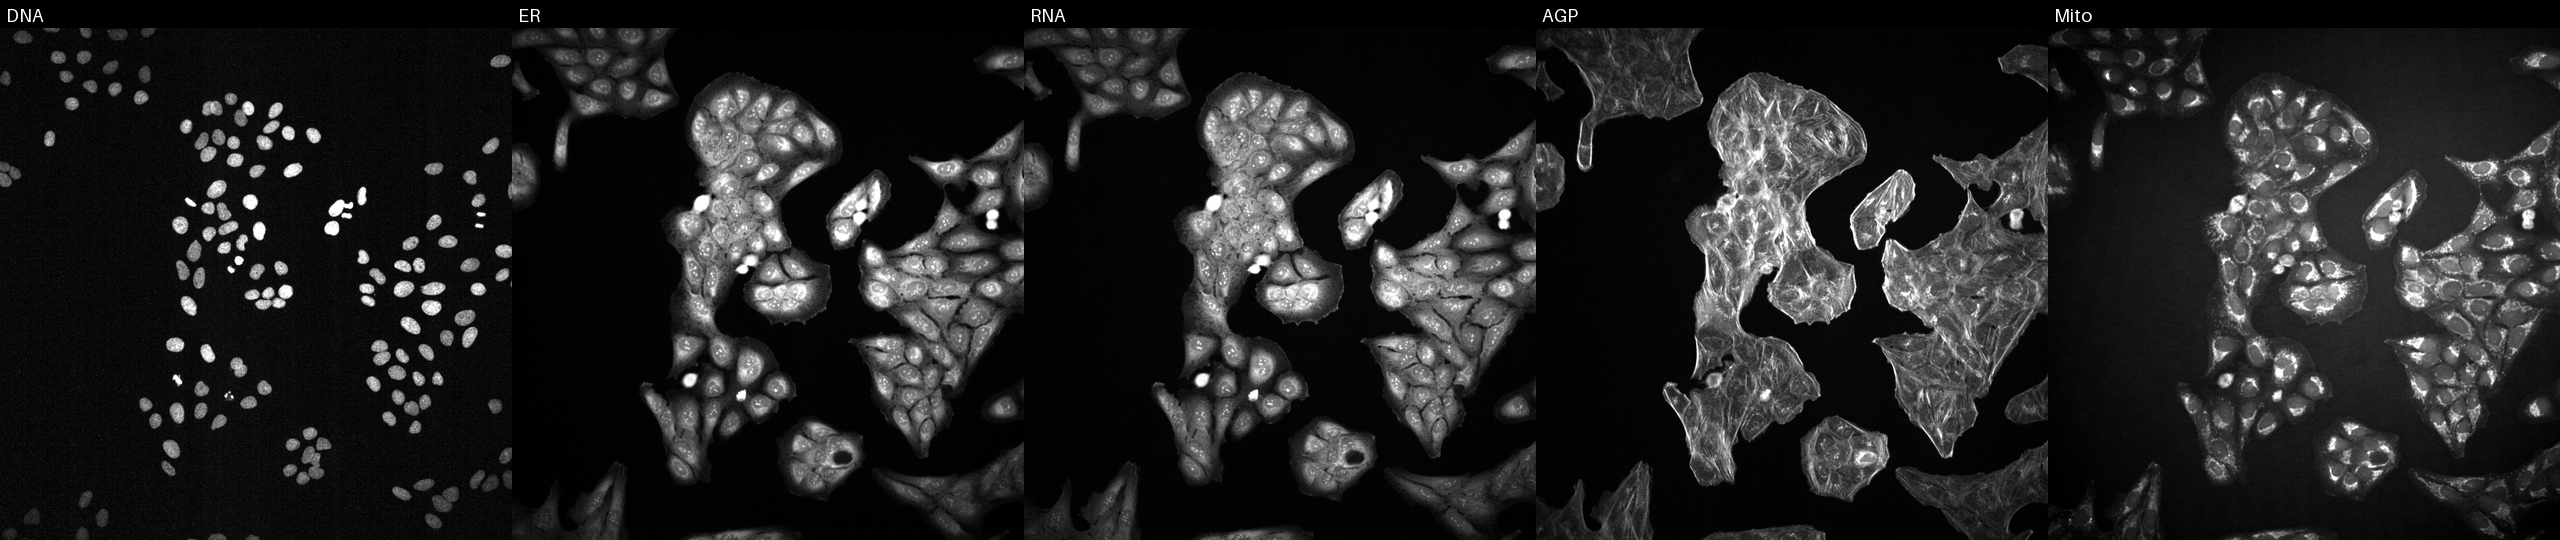
JUMP Cell Painting — TARGET2 plate. U2OS cells treated with a small-molecule compound (InChIKey UPWGQKDVAURUGE-UHFFFAOYSA-N) [SMILES: CCCCCCCCC=CCCCCCCCC(=O)OC(CO)CO]. From left to right: DNA, ER, RNA, AGP, and Mito. Source 2, plate 1053599503, well P14.